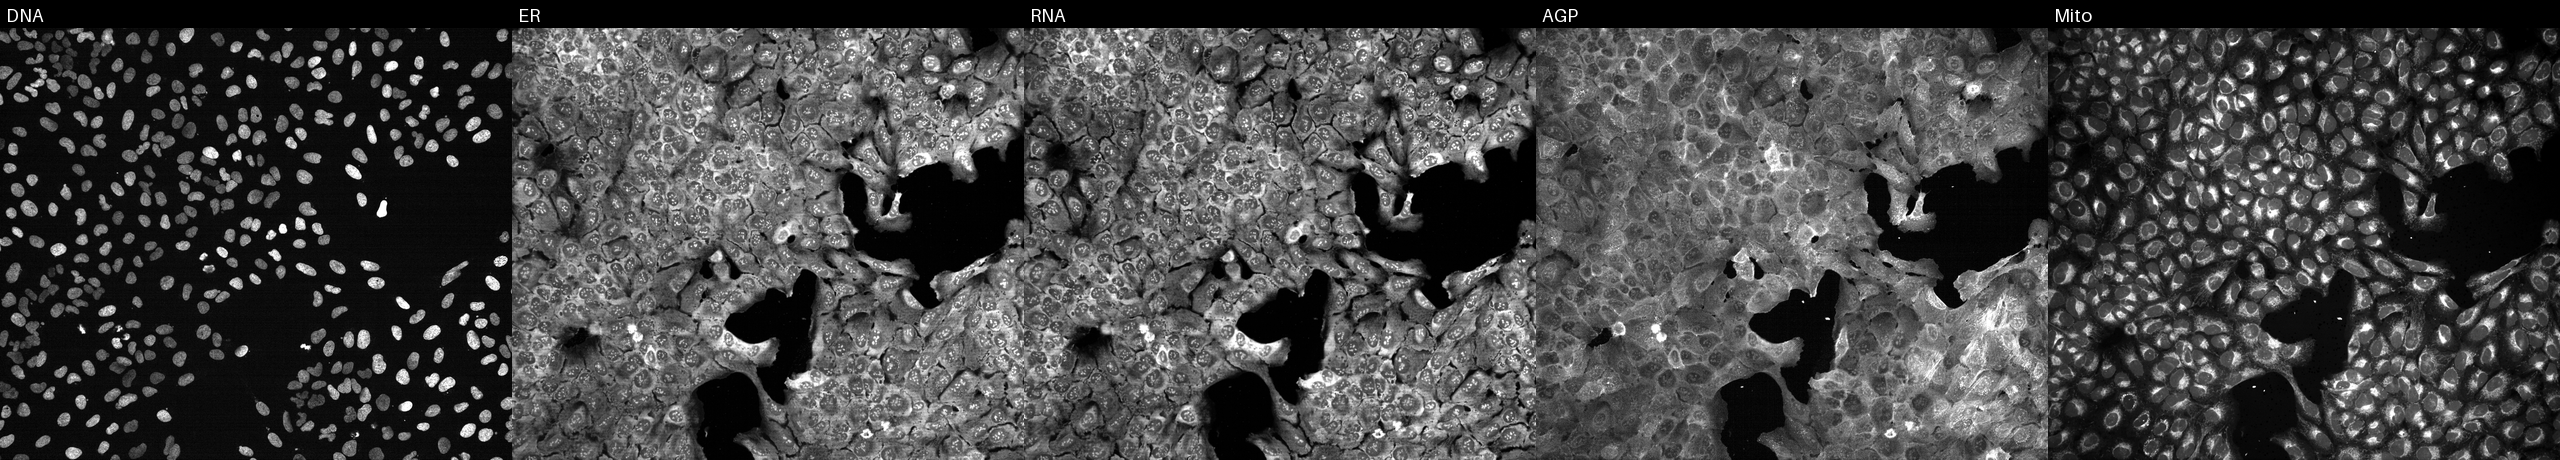
This image strip shows the five Cell Painting channels for a single field of U2OS cells with AKAP4 knocked out by CRISPR (JUMP id JCP2022_800353). Channels (left→right): DNA, ER, RNA, AGP, and Mito. Source 13, plate CP-CC9-R2-02, well E06.